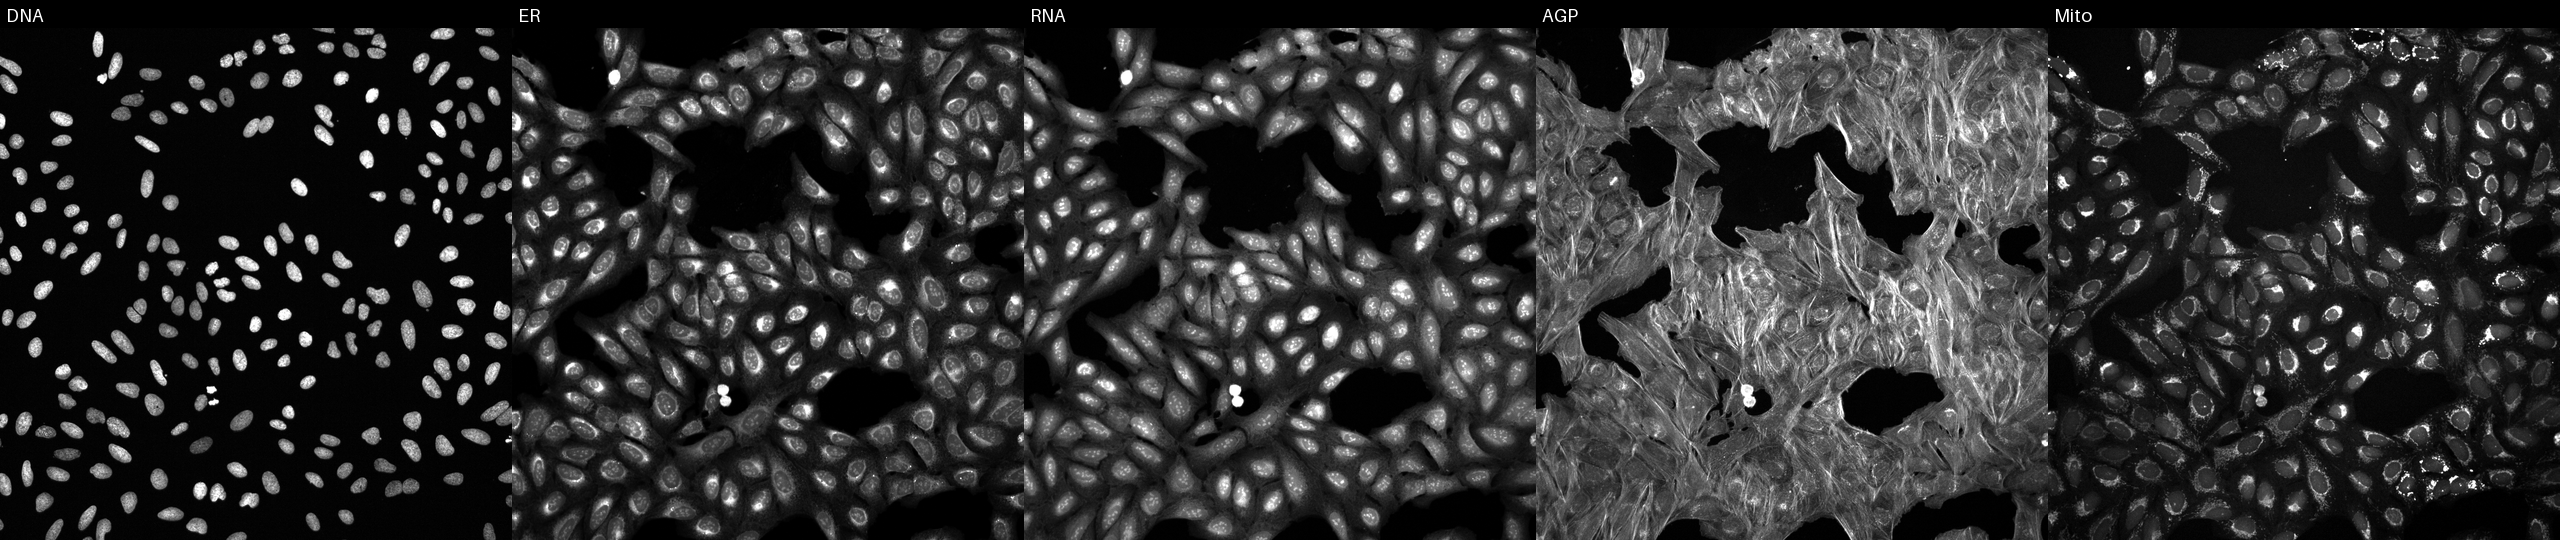
This image strip shows the five Cell Painting channels for a single field of U2OS cells exposed to DMSO alone as a negative control (JUMP id JCP2022_033924). The five panels, left to right, show DNA (nuclei); ER (endoplasmic reticulum); RNA (nucleoli and cytoplasmic RNA); AGP (actin cytoskeleton, Golgi, and plasma membrane); Mito (mitochondria). Source 6, plate 110000293083, well F02.